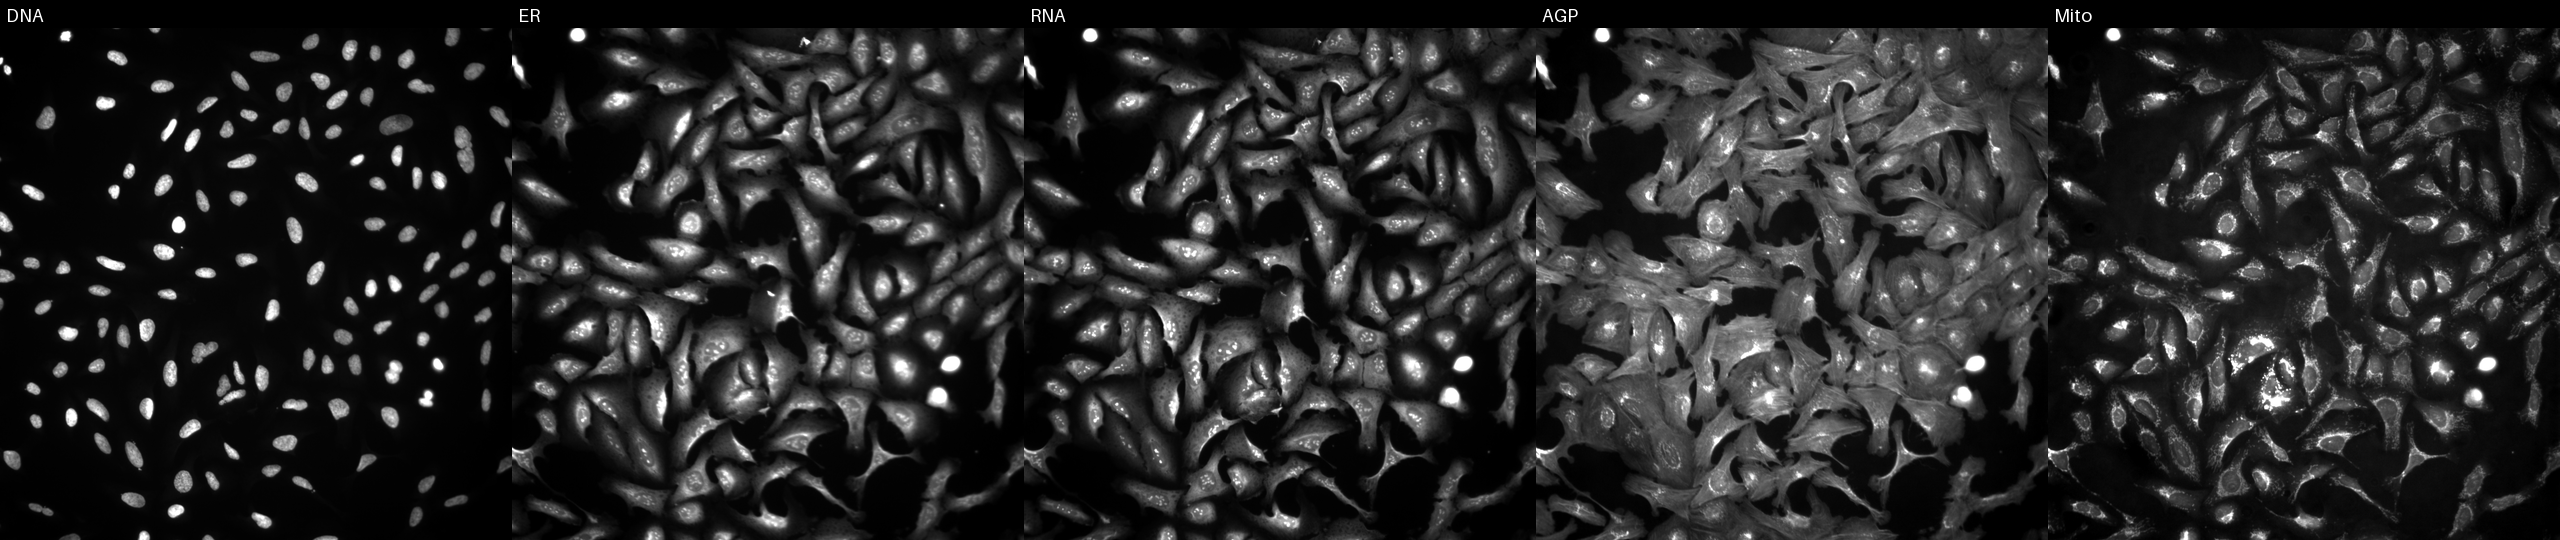
The five panels, left to right, show Hoechst 33342, concanavalin A, SYTO 14, phalloidin and WGA, MitoTracker. U2OS osteosarcoma cells overexpressing FGFR1OP2 via ORF transduction. Cell Painting assay, JUMP-CP dataset. Source 4, plate BR00124784, well H23.